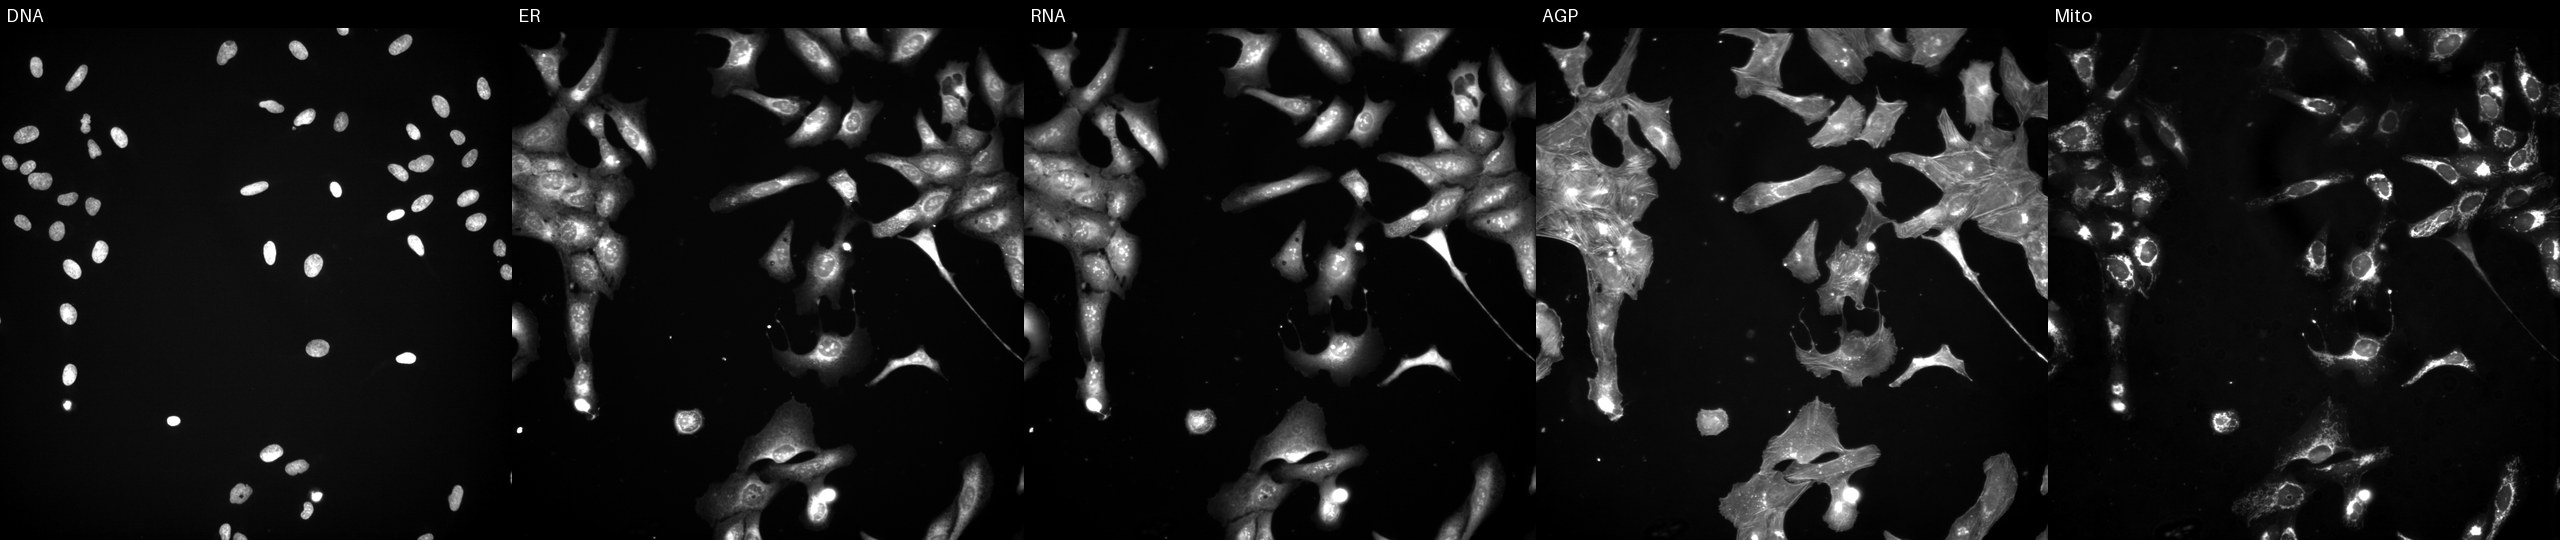
Five-channel Cell Painting image of U2OS cells treated with a small-molecule compound. From left to right: DNA (nuclei); ER (endoplasmic reticulum); RNA (nucleoli and cytoplasmic RNA); AGP (actin cytoskeleton, Golgi, and plasma membrane); Mito (mitochondria).